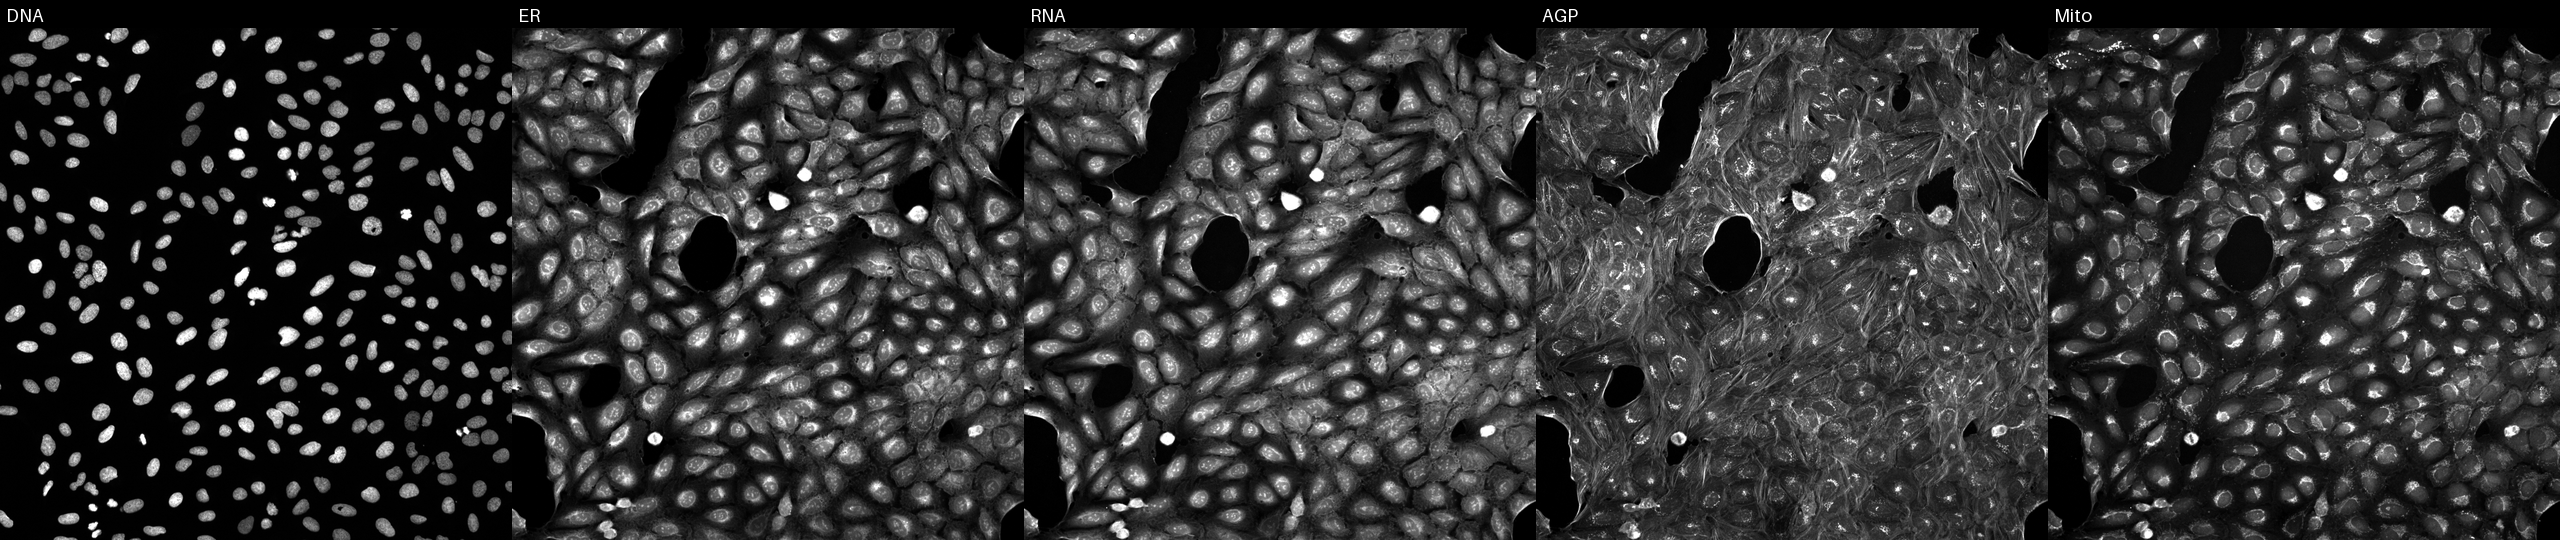
U2OS cells, Cell Painting assay, exposed to a small-molecule compound (InChIKey VUIRVWPJNKZOSS-UHFFFAOYSA-N) [SMILES: Cc1c[nH]c(-c2ccccc2C(C)C)nc1=NCc1ccc(-n2ccnn2)cc1]. From left to right: DNA (nuclei); ER (endoplasmic reticulum); RNA (nucleoli and cytoplasmic RNA); AGP (actin cytoskeleton, Golgi, and plasma membrane); Mito (mitochondria). Each panel is percentile-stretched 16-bit fluorescence.